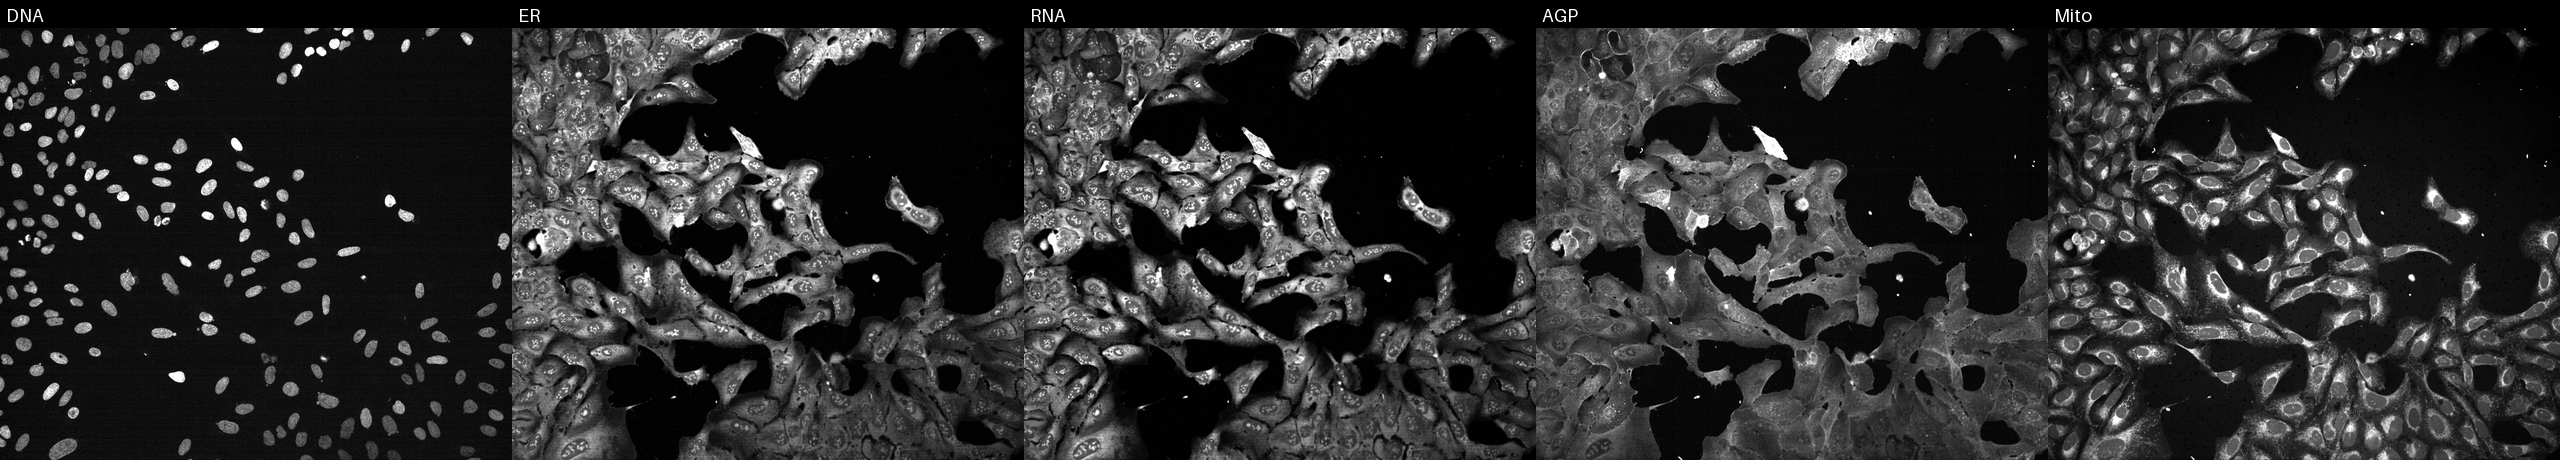
U2OS cells, Cell Painting assay, CRISPR-edited to disrupt CDH17 (JUMP id JCP2022_801189). Panels show, left to right, DNA, ER, RNA, AGP, and Mito. Each panel is percentile-stretched 16-bit fluorescence. Source 13, plate CP-CC9-R2-02, well A21.